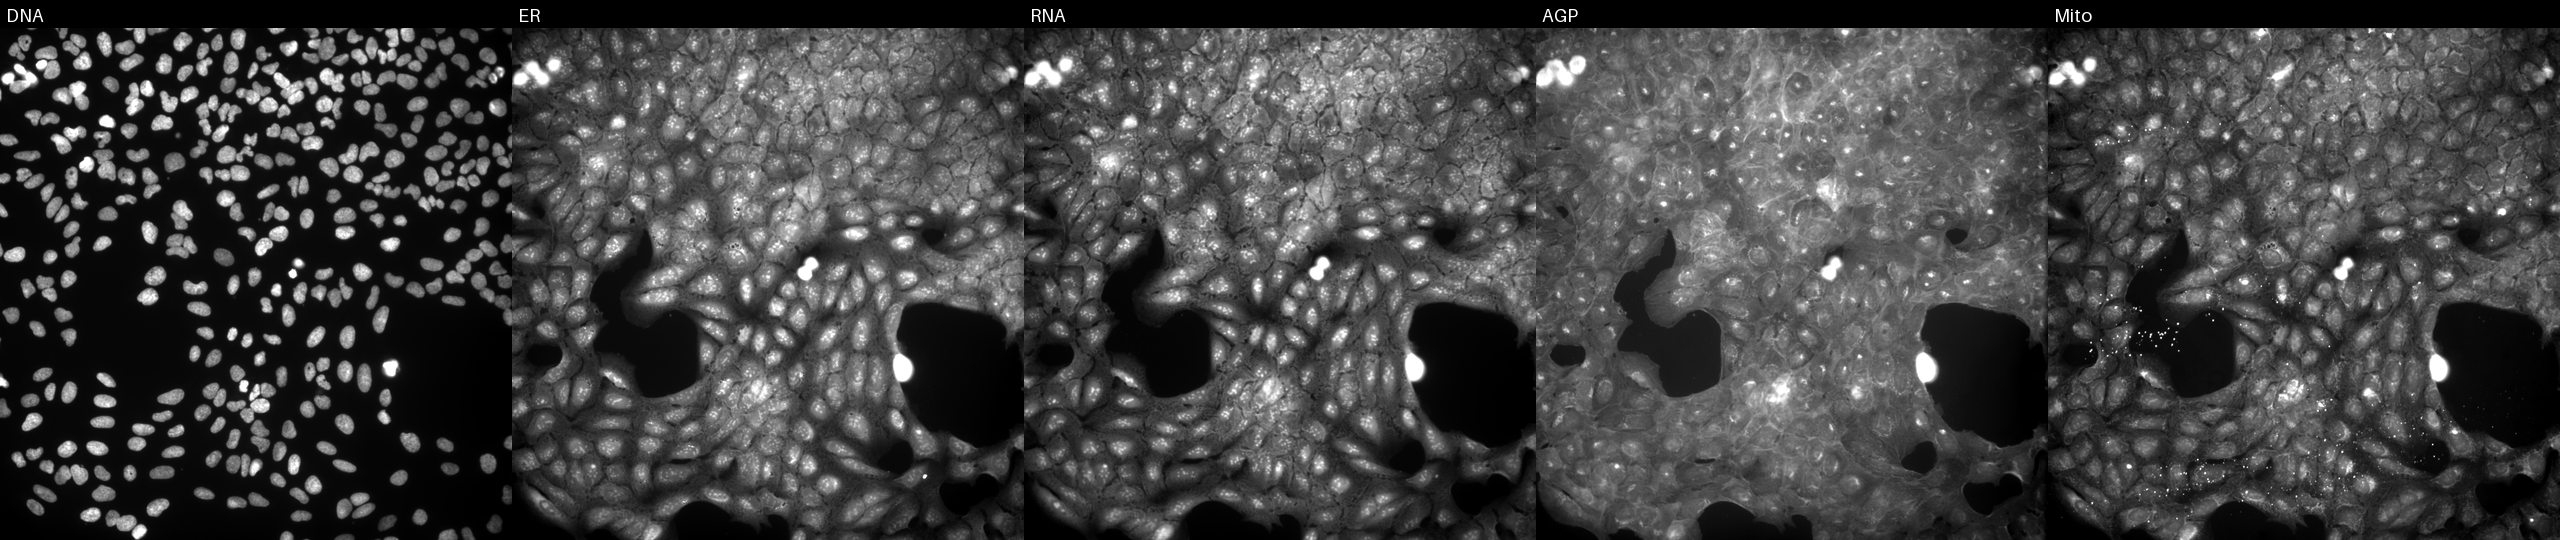
Panels show, left to right, DNA (nuclei); ER (endoplasmic reticulum); RNA (nucleoli and cytoplasmic RNA); AGP (actin cytoskeleton, Golgi, and plasma membrane); Mito (mitochondria). U2OS osteosarcoma cells treated with a small-molecule compound (InChIKey AWSLTYZLUOJESZ-UHFFFAOYSA-N). Cell Painting assay, JUMP-CP dataset.